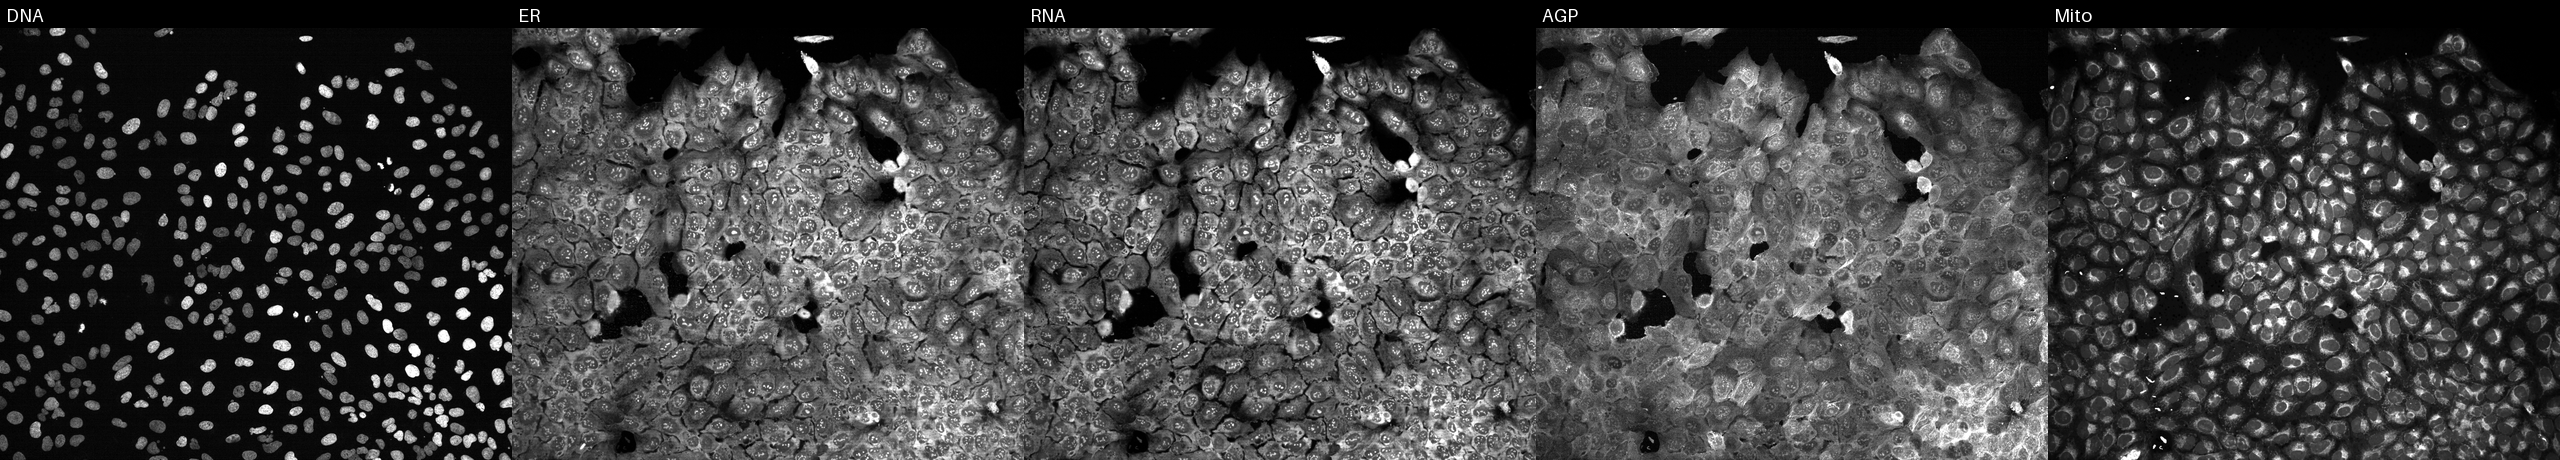
This image strip shows the five Cell Painting channels for a single field of U2OS cells with ST6GAL2 knocked out by CRISPR. Channels (left→right): Hoechst 33342, concanavalin A, SYTO 14, phalloidin and WGA, MitoTracker. Source 13, plate CP-CC9-R2-01, well K04.